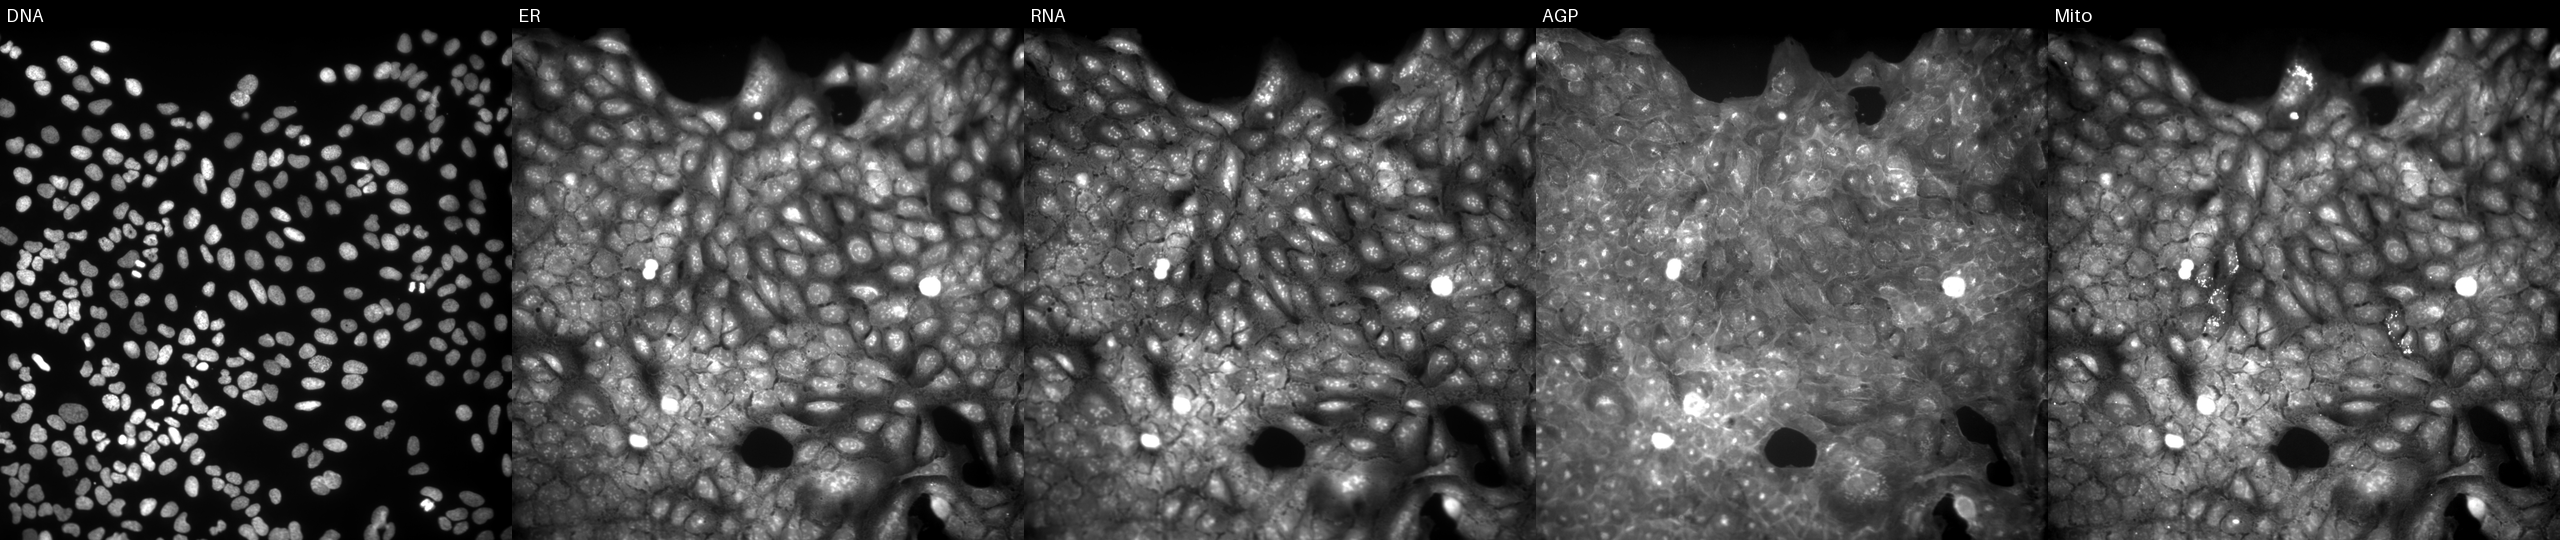
U2OS cells, Cell Painting assay, treated with a small-molecule compound (InChIKey NWWWWMZCQZQQIK-UHFFFAOYSA-N) (JUMP id JCP2022_061886). Channels (left→right): DNA (nuclei); ER (endoplasmic reticulum); RNA (nucleoli and cytoplasmic RNA); AGP (actin cytoskeleton, Golgi, and plasma membrane); Mito (mitochondria). Each panel is percentile-stretched 16-bit fluorescence. Source 9, plate GR00003381, well AC16.